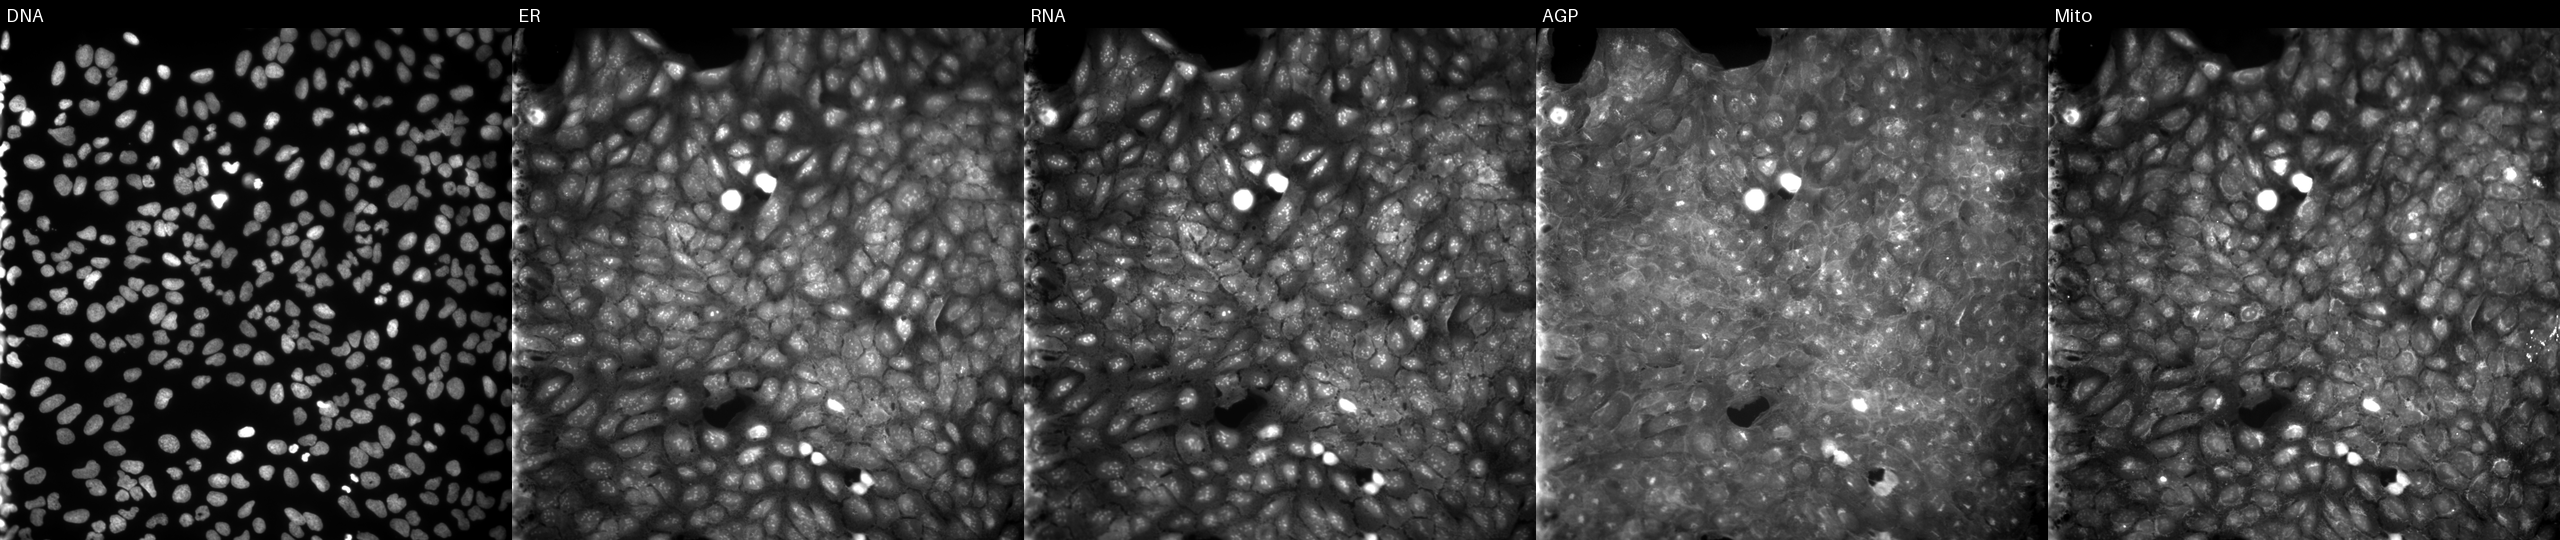
JUMP Cell Painting — COMPOUND plate. U2OS cells treated with a small-molecule compound (JUMP id JCP2022_095893). From left to right: DNA, ER, RNA, AGP, and Mito.